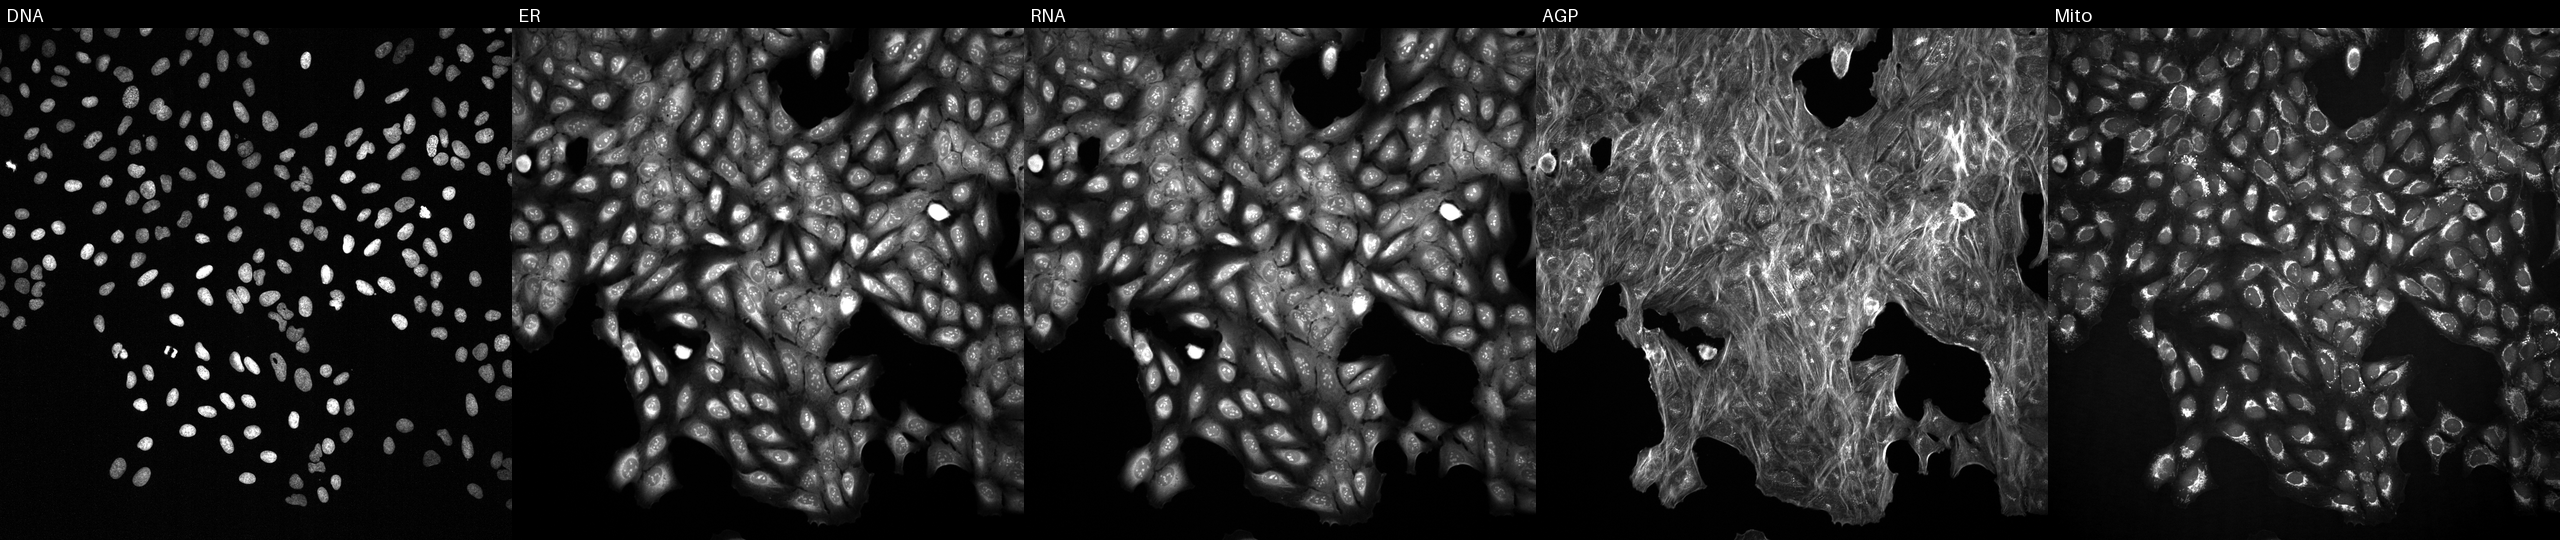
High-content fluorescence microscopy (Cell Painting). Cell line: U2OS. Perturbation: exposed to a small-molecule compound. Channels (left→right): DNA (nuclei); ER (endoplasmic reticulum); RNA (nucleoli and cytoplasmic RNA); AGP (actin cytoskeleton, Golgi, and plasma membrane); Mito (mitochondria).